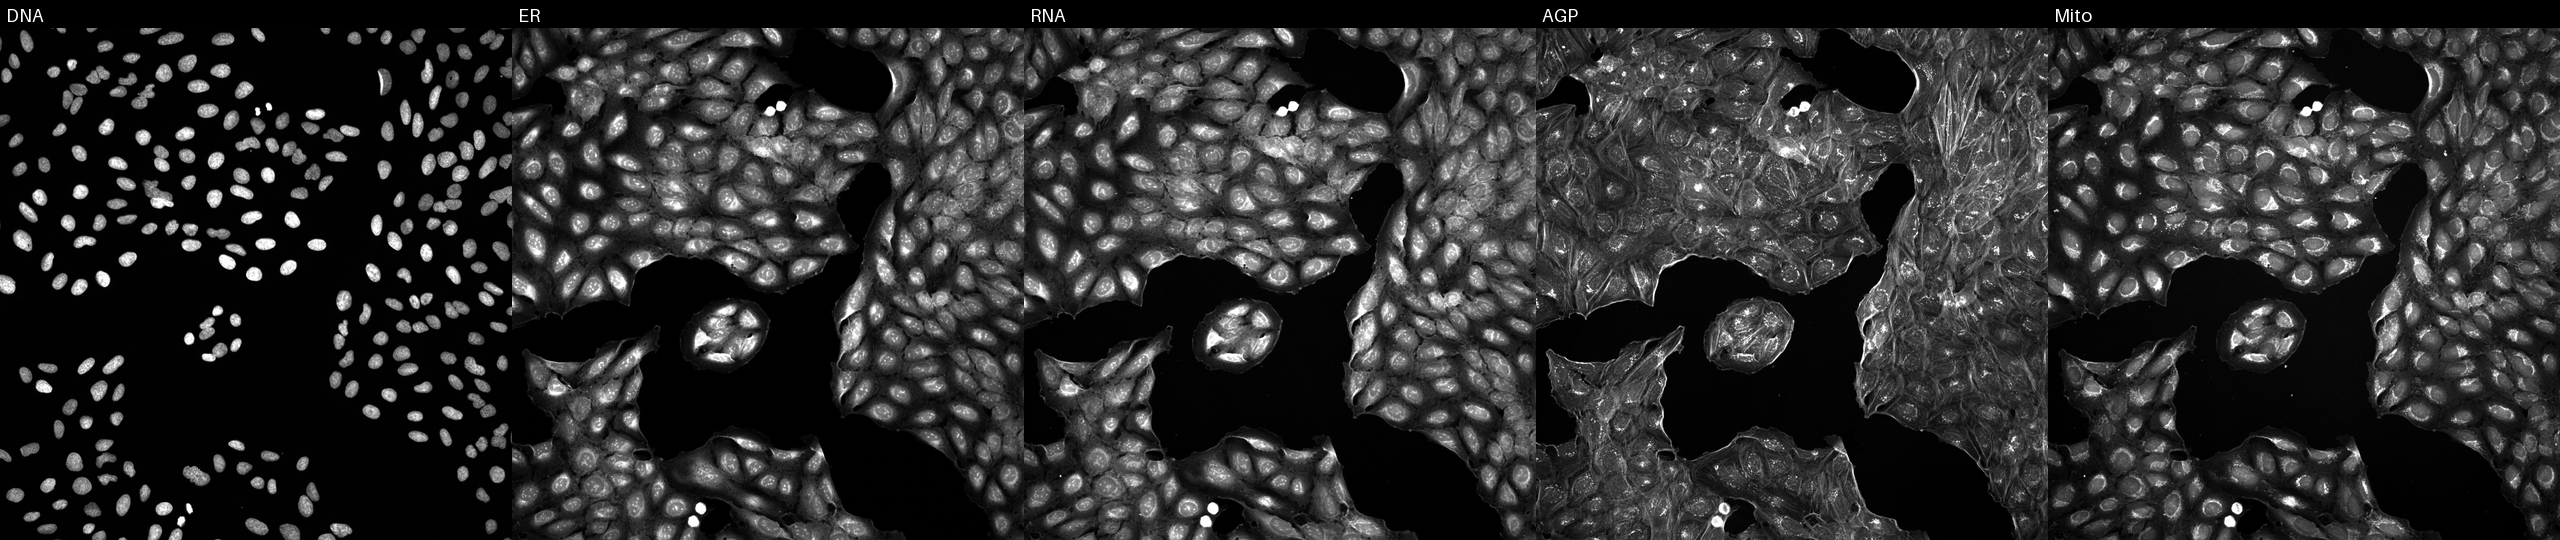
Five-channel Cell Painting image of U2OS cells treated with a small-molecule compound (InChIKey IXNGKHKWPXWNJW-UHFFFAOYSA-N) (JUMP id JCP2022_038001). The five panels, left to right, show DNA (nuclei); ER (endoplasmic reticulum); RNA (nucleoli and cytoplasmic RNA); AGP (actin cytoskeleton, Golgi, and plasma membrane); Mito (mitochondria). Source 5, plate APTJUM105, well A11.